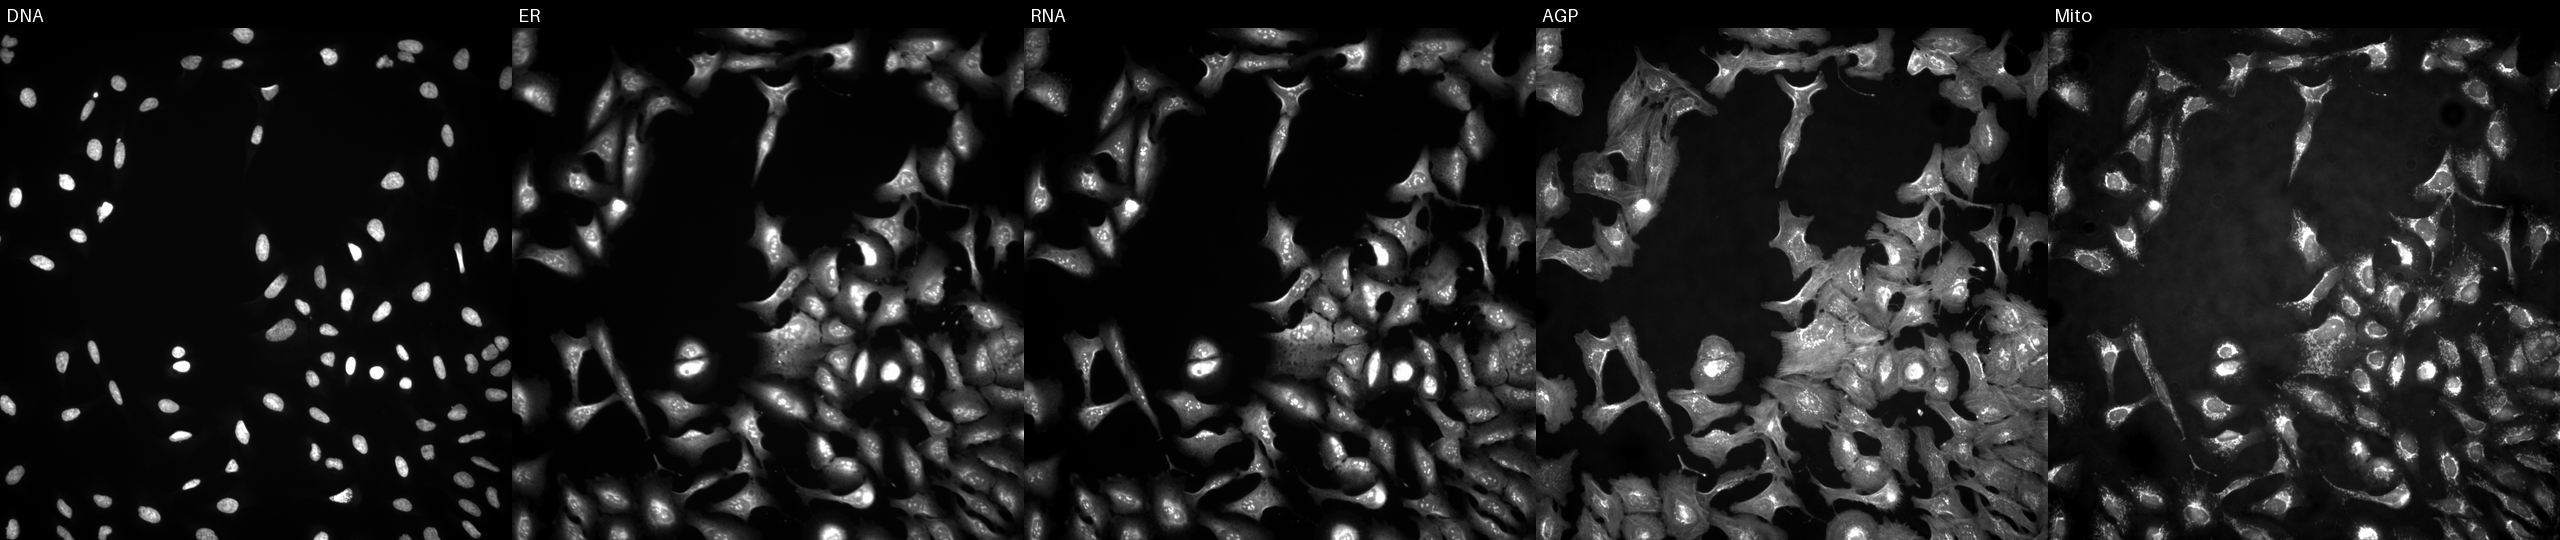
The five panels, left to right, show DNA (nuclei); ER (endoplasmic reticulum); RNA (nucleoli and cytoplasmic RNA); AGP (actin cytoskeleton, Golgi, and plasma membrane); Mito (mitochondria). U2OS osteosarcoma cells overexpressing MS4A4A via ORF transduction. Cell Painting assay, JUMP-CP dataset. Source 4, plate BR00124784, well E07.